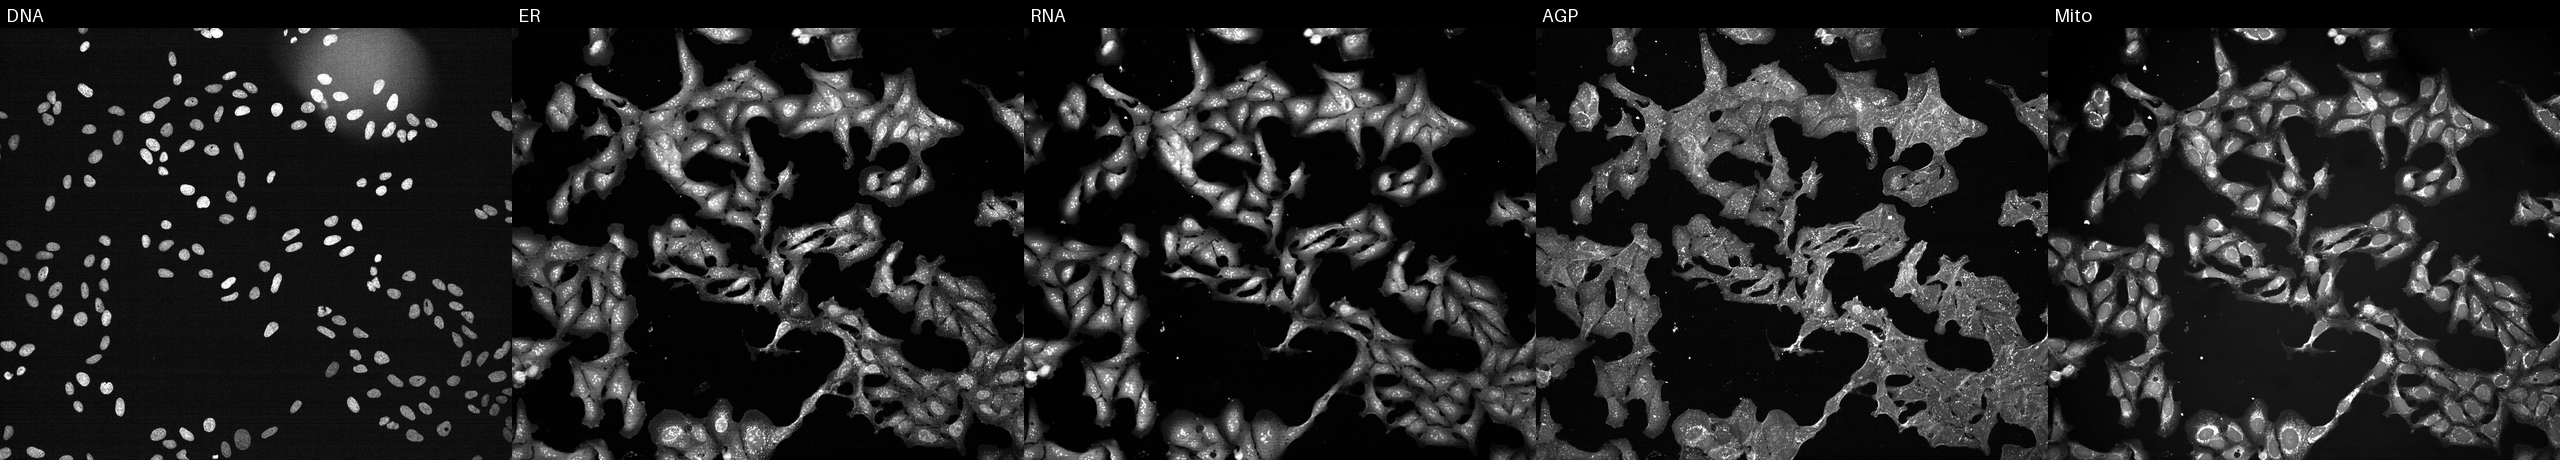
Five-channel Cell Painting image of U2OS cells treated with a small-molecule compound (InChIKey AFJRDFWMXUECEW-UHFFFAOYSA-N) [SMILES: Cn1ncc(Cl)c1-c1cc(C(=O)NC(CN)Cc2cccc(F)c2)sc1Cl]. From left to right: Hoechst 33342, concanavalin A, SYTO 14, phalloidin and WGA, MitoTracker.